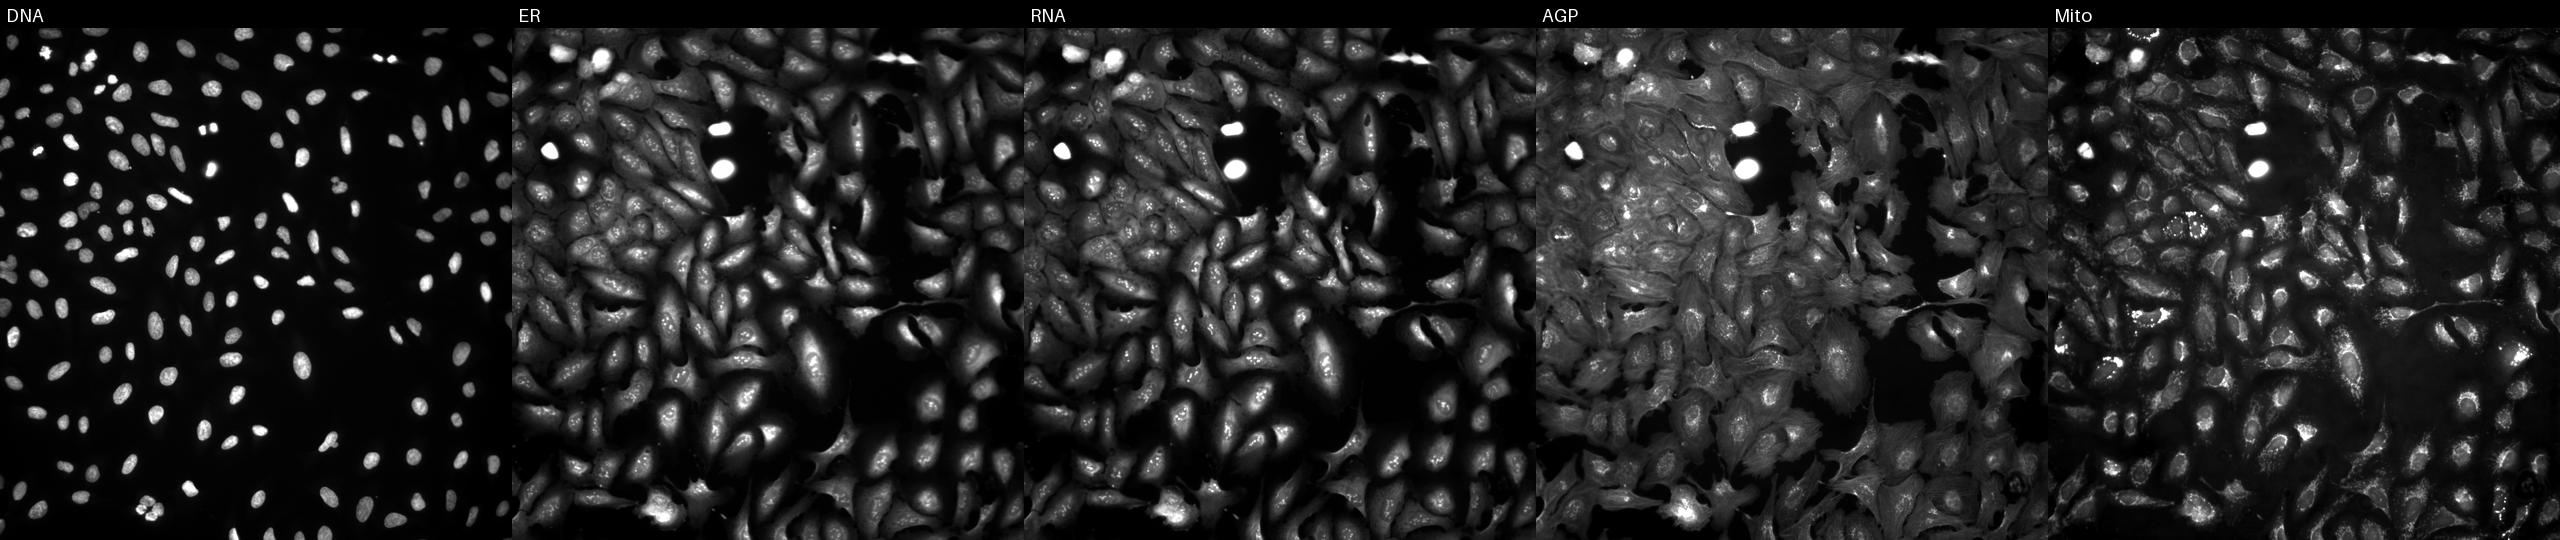
Panels show, left to right, DNA, ER, RNA, AGP, and Mito. U2OS osteosarcoma cells transduced with an ORF construct for APOC3. Cell Painting assay, JUMP-CP dataset. Source 4, plate BR00124784, well B01.